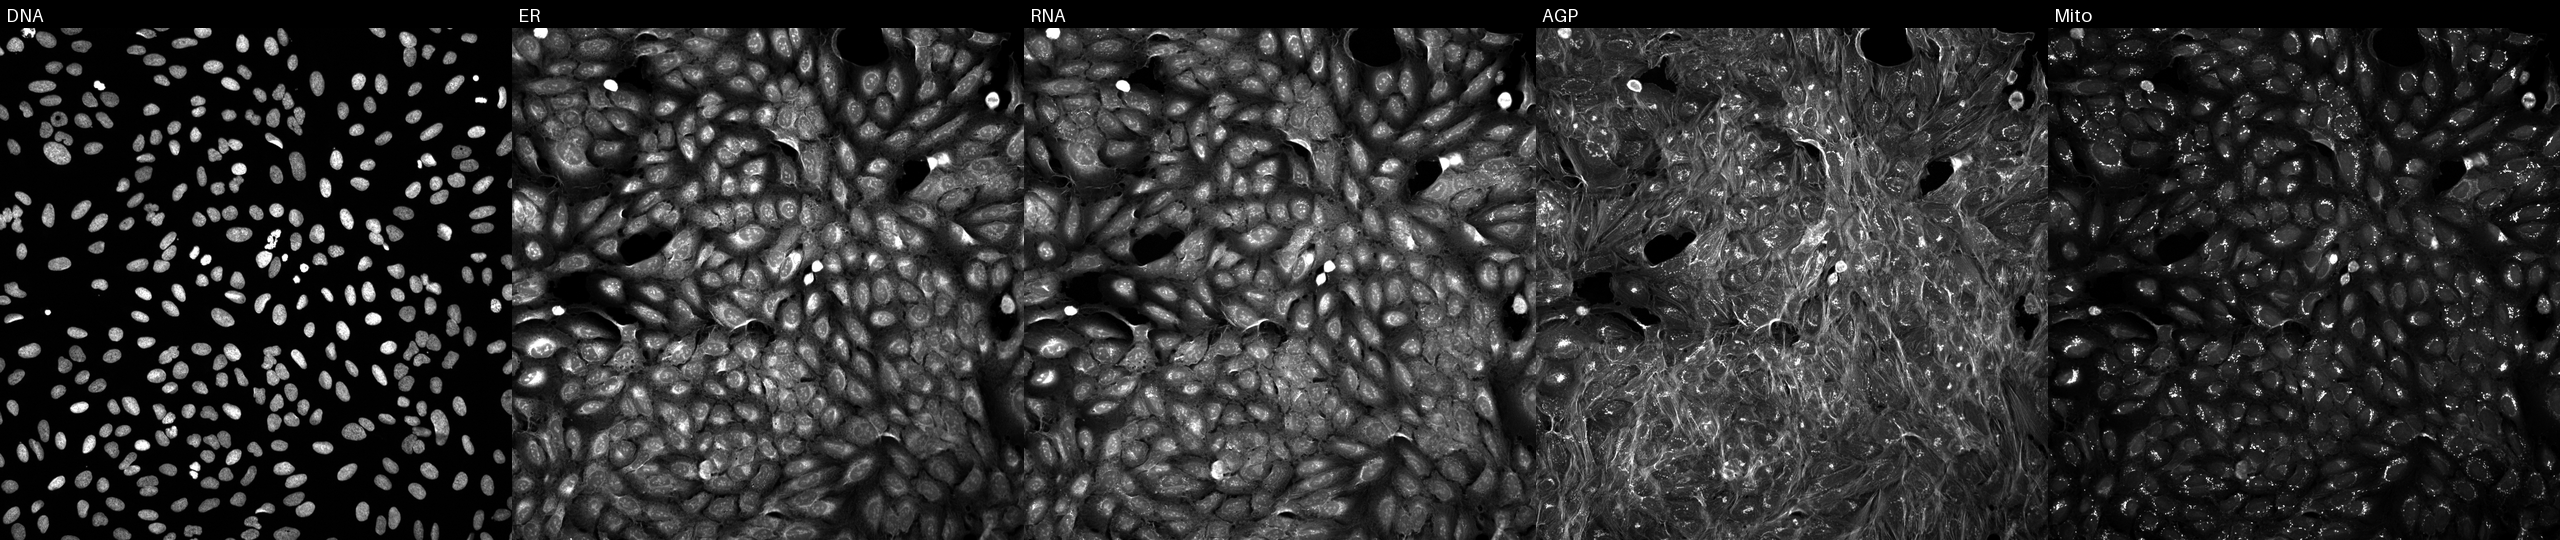
Channels (left→right): DNA (nuclei); ER (endoplasmic reticulum); RNA (nucleoli and cytoplasmic RNA); AGP (actin cytoskeleton, Golgi, and plasma membrane); Mito (mitochondria). U2OS osteosarcoma cells exposed to a small-molecule compound [SMILES: S=C(S)N1CCCC1]. Cell Painting assay, JUMP-CP dataset. Source 5, plate ACPJUM012, well P19.